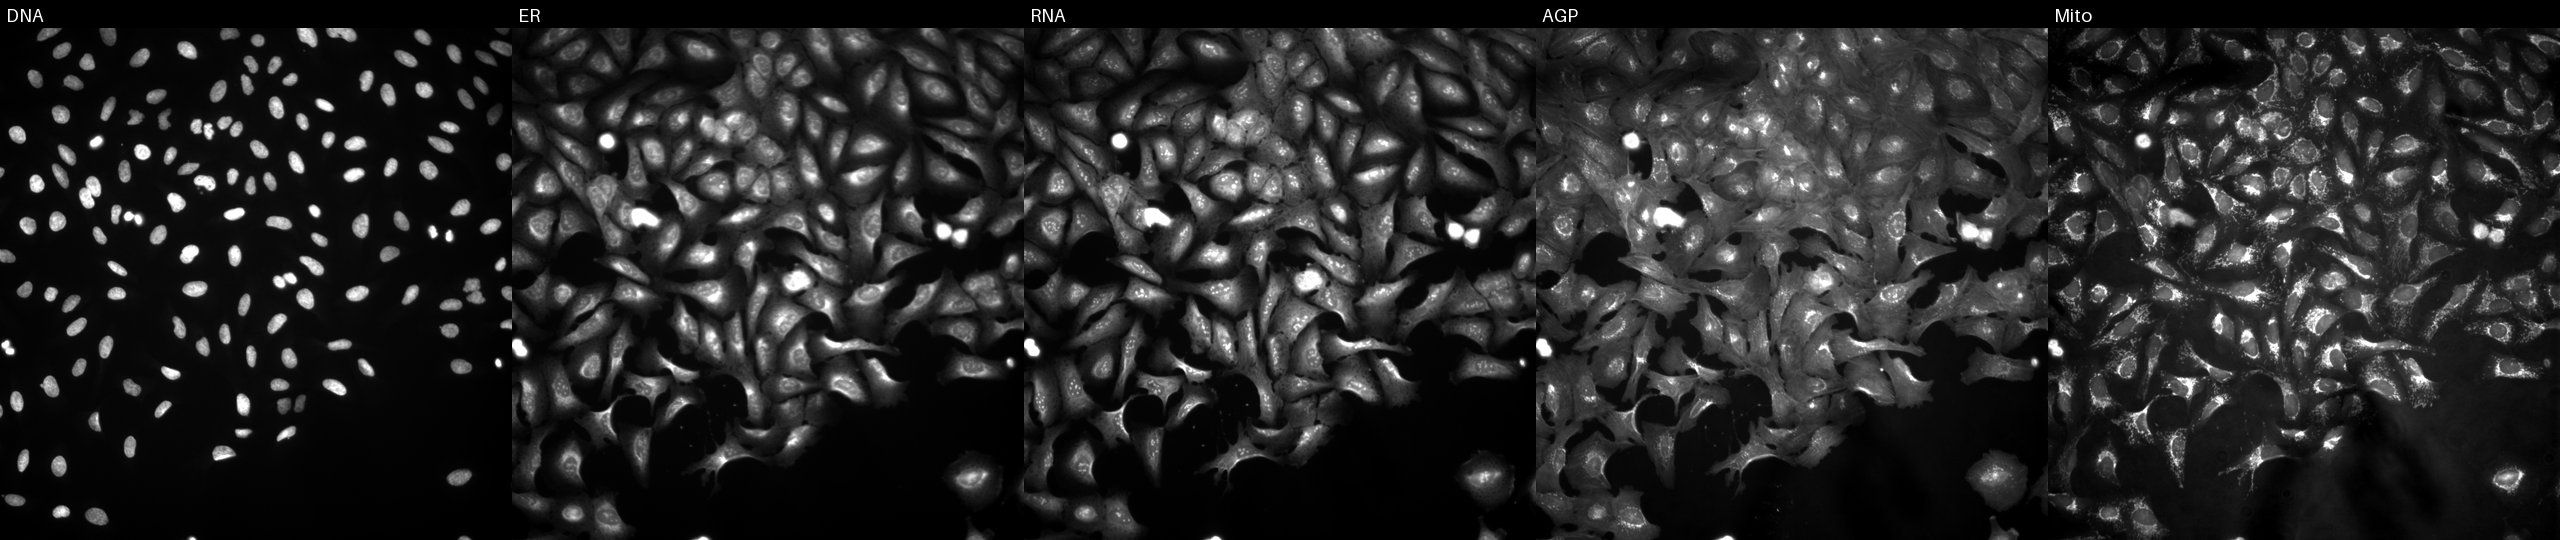
JUMP Cell Painting — ORF plate. U2OS cells transduced with an ORF construct for ANXA6. Panels show, left to right, DNA (nuclei); ER (endoplasmic reticulum); RNA (nucleoli and cytoplasmic RNA); AGP (actin cytoskeleton, Golgi, and plasma membrane); Mito (mitochondria). Source 4, plate BR00121543, well E24.